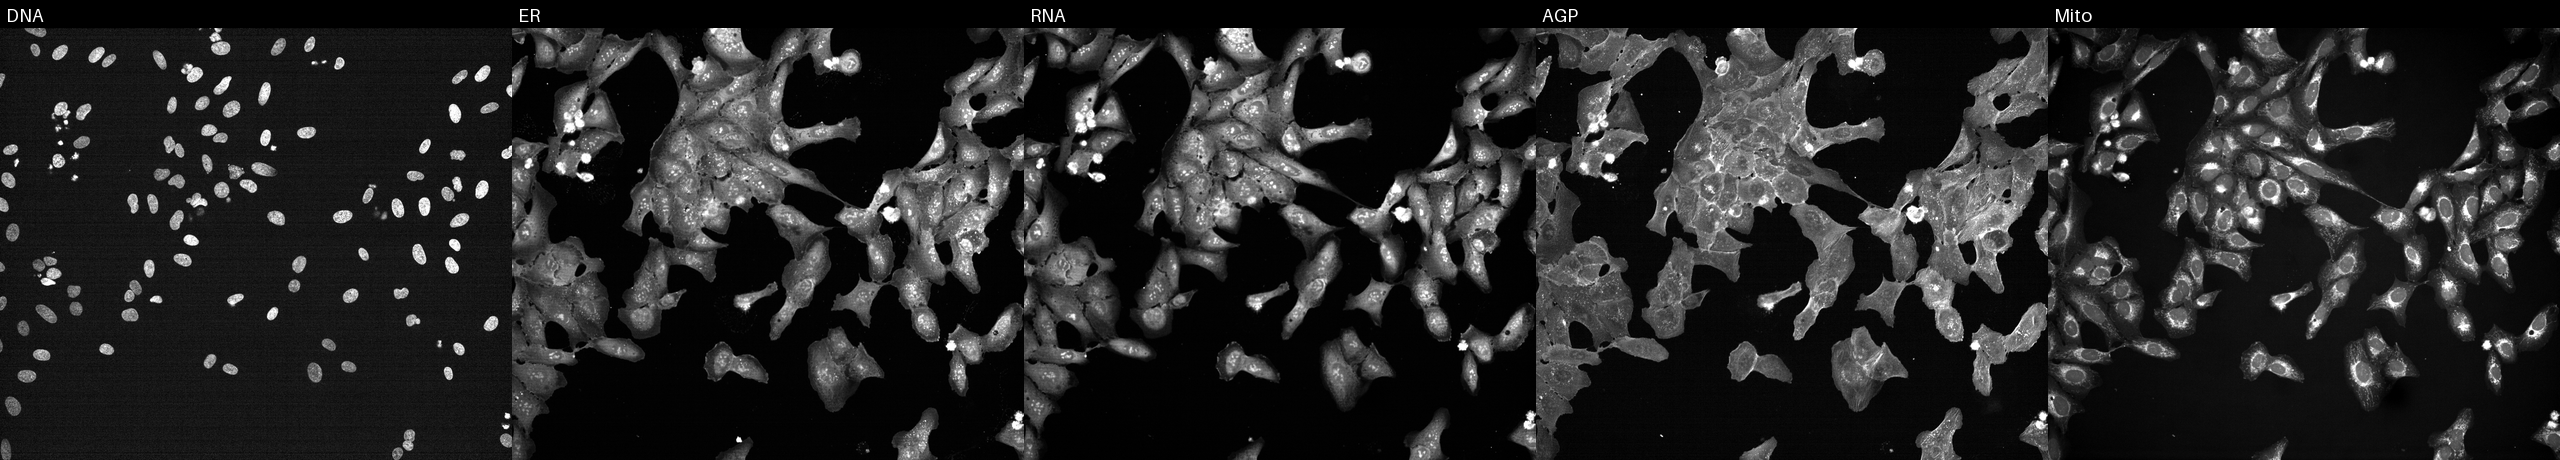
Five-channel Cell Painting image of U2OS cells perturbed with a small-molecule compound (InChIKey HUXYBQXJVXOMKX-UHFFFAOYSA-N). The five panels, left to right, show Hoechst 33342, concanavalin A, SYTO 14, phalloidin and WGA, MitoTracker.